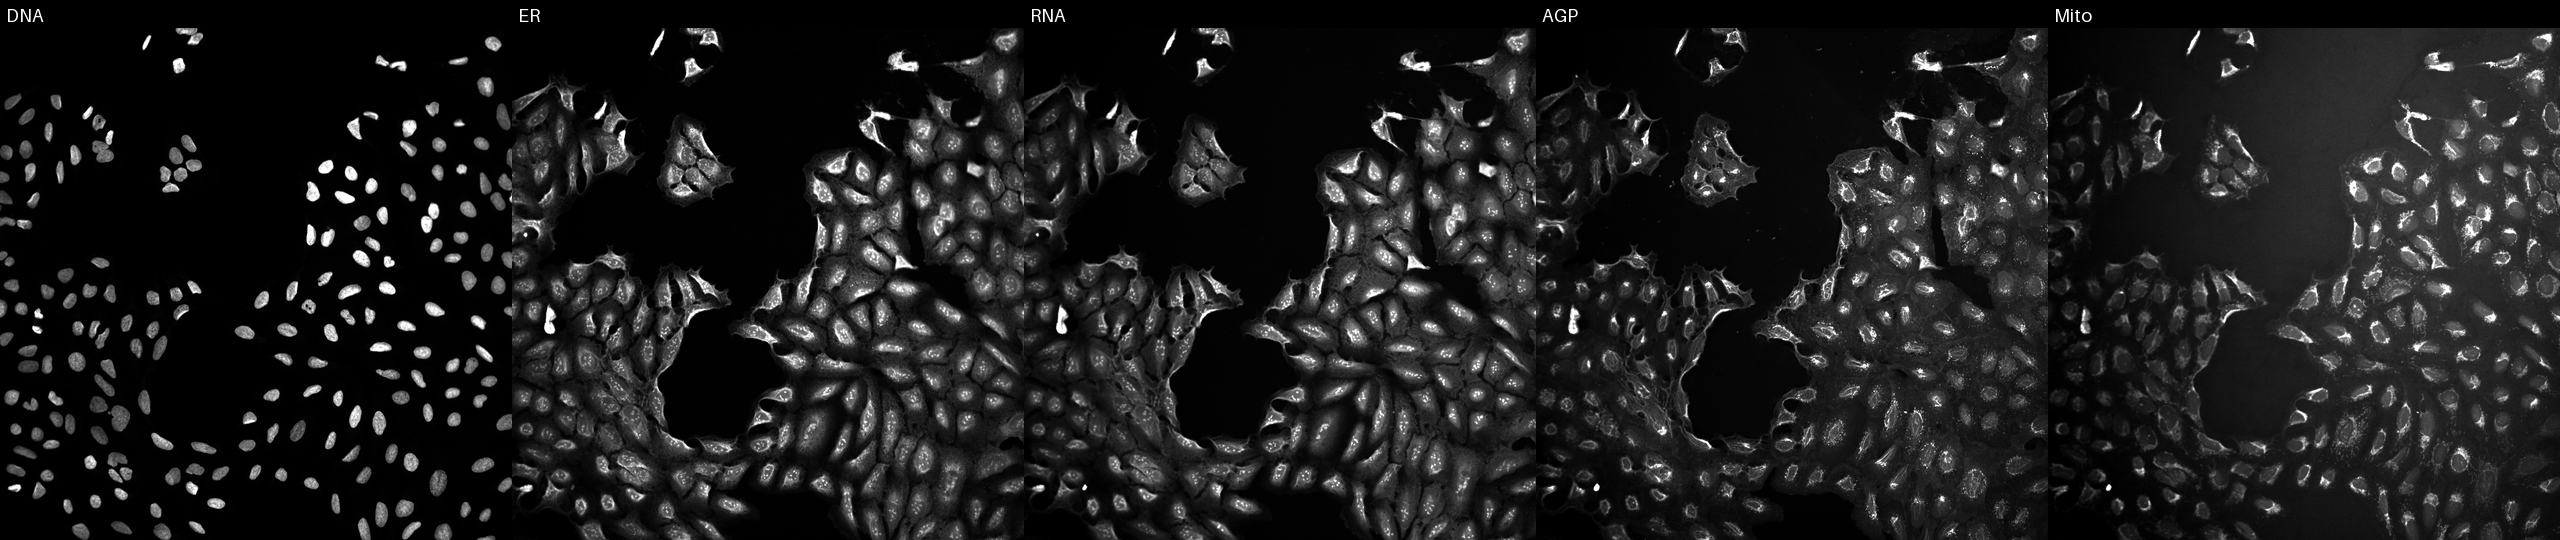
High-content fluorescence microscopy (Cell Painting). Cell line: U2OS. Perturbation: perturbed with a small-molecule compound (InChIKey JBIMVDZLSHOPLA-UHFFFAOYSA-N). The five panels, left to right, show DNA, ER, RNA, AGP, and Mito.